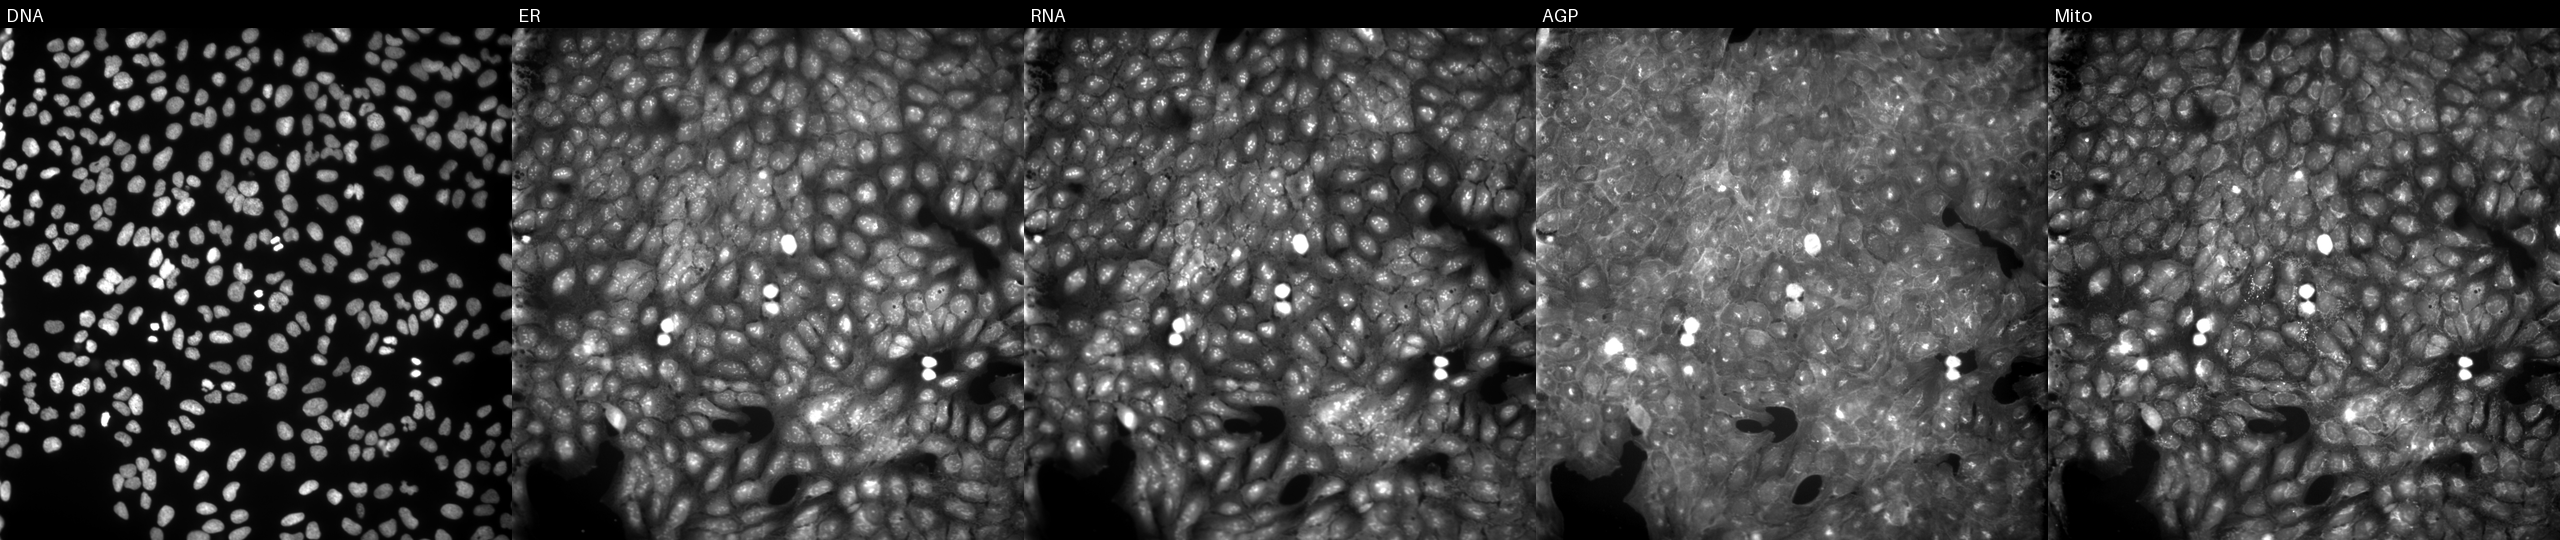
From left to right: Hoechst 33342, concanavalin A, SYTO 14, phalloidin and WGA, MitoTracker. U2OS osteosarcoma cells exposed to a small-molecule compound (InChIKey OQISIHAJCWICIR-UHFFFAOYSA-N) (JUMP id JCP2022_065470). Cell Painting assay, JUMP-CP dataset. Source 9, plate GR00003381, well Y11.